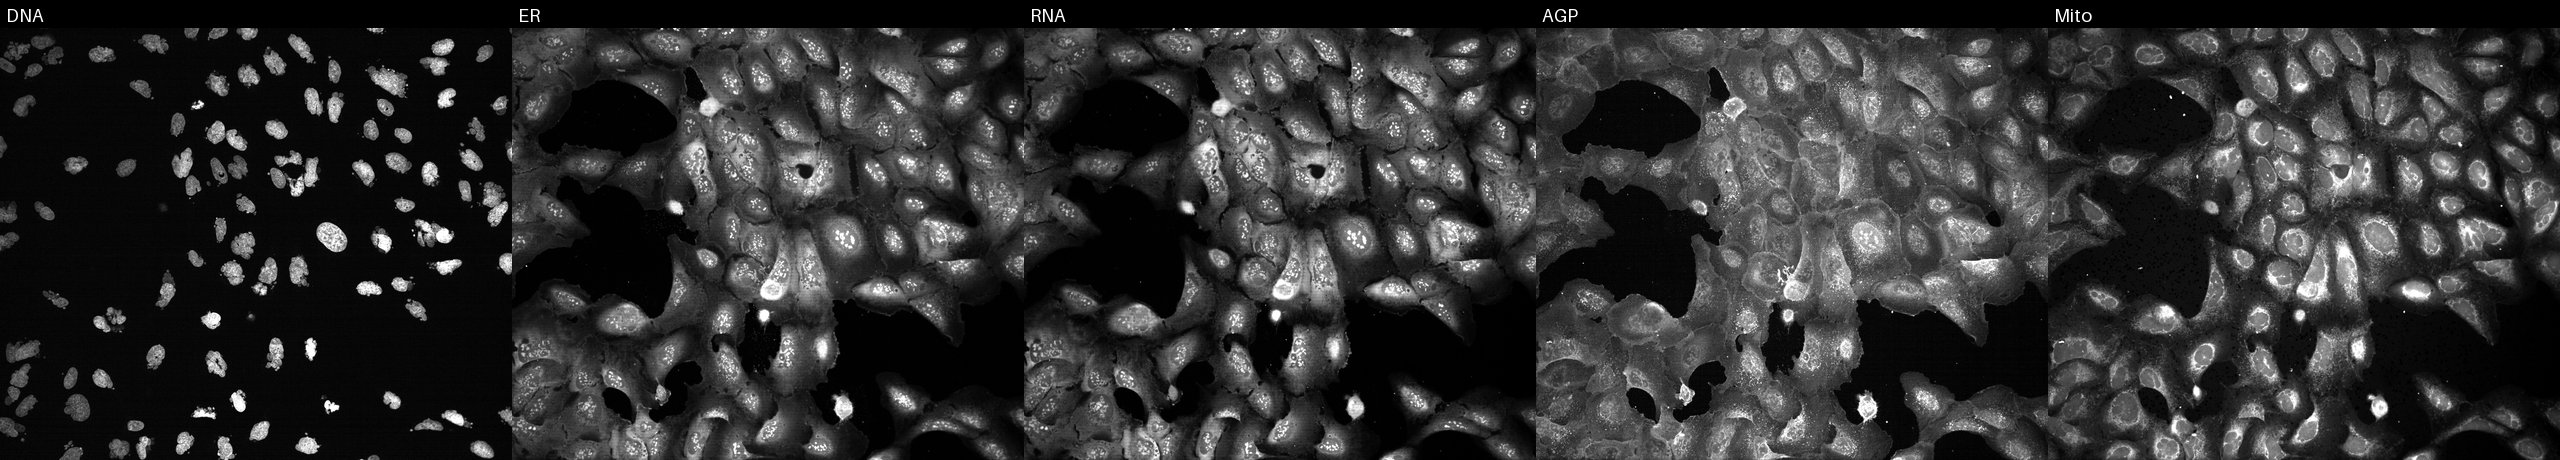
Five-channel Cell Painting image of U2OS cells exposed to the positive-control compound AMG900. The five panels, left to right, show DNA (nuclei); ER (endoplasmic reticulum); RNA (nucleoli and cytoplasmic RNA); AGP (actin cytoskeleton, Golgi, and plasma membrane); Mito (mitochondria).